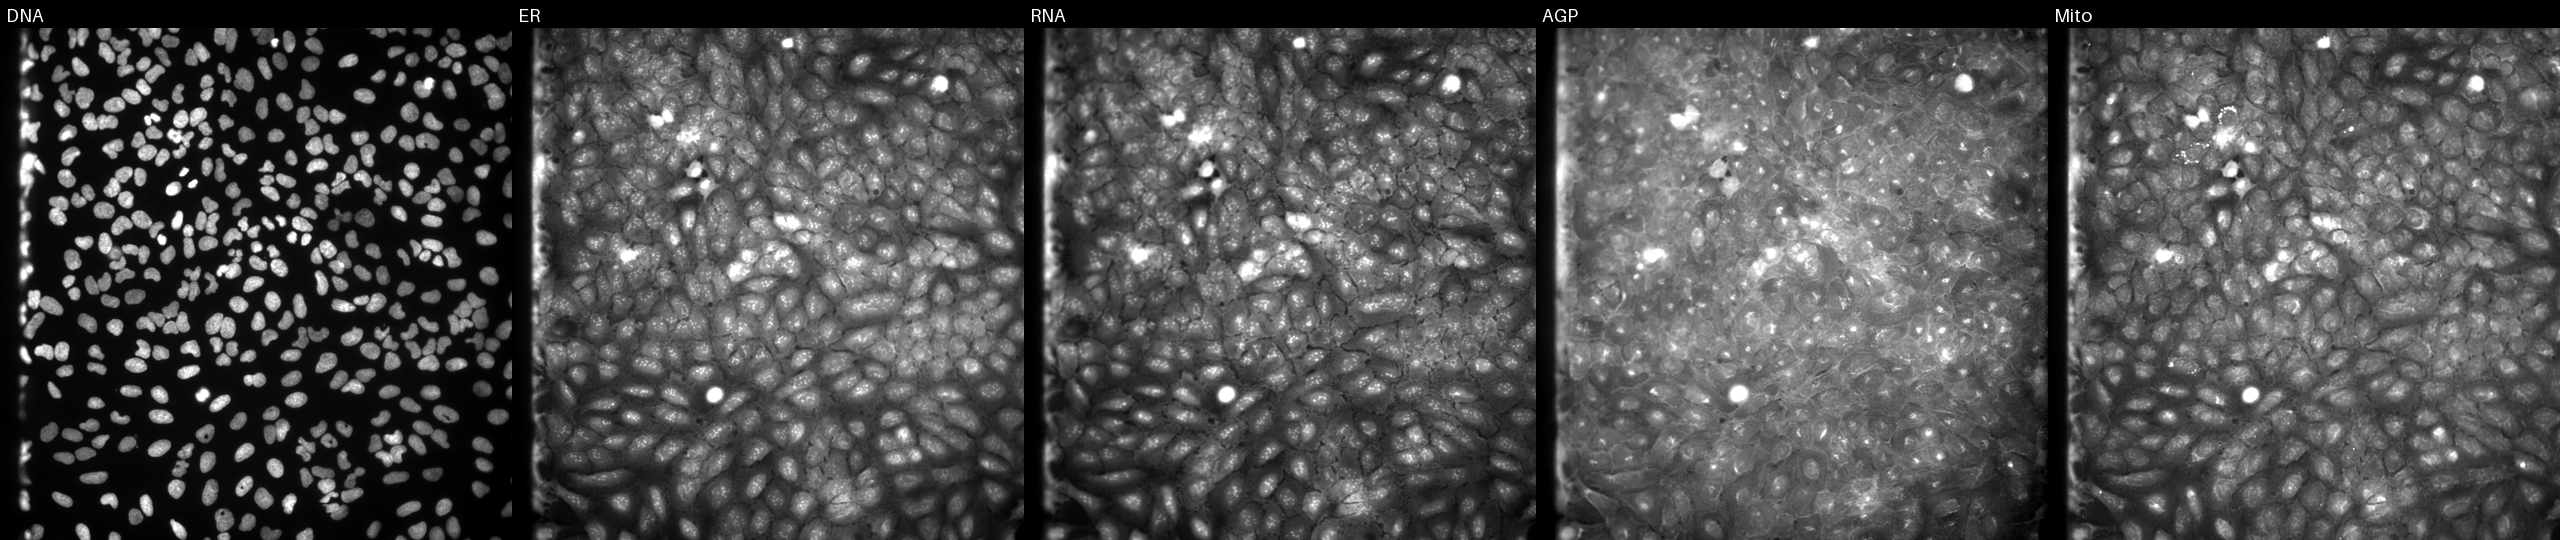
This image strip shows the five Cell Painting channels for a single field of U2OS cells treated with a small-molecule compound. From left to right: DNA, ER, RNA, AGP, and Mito. Source 9, plate GR00003381, well F09.